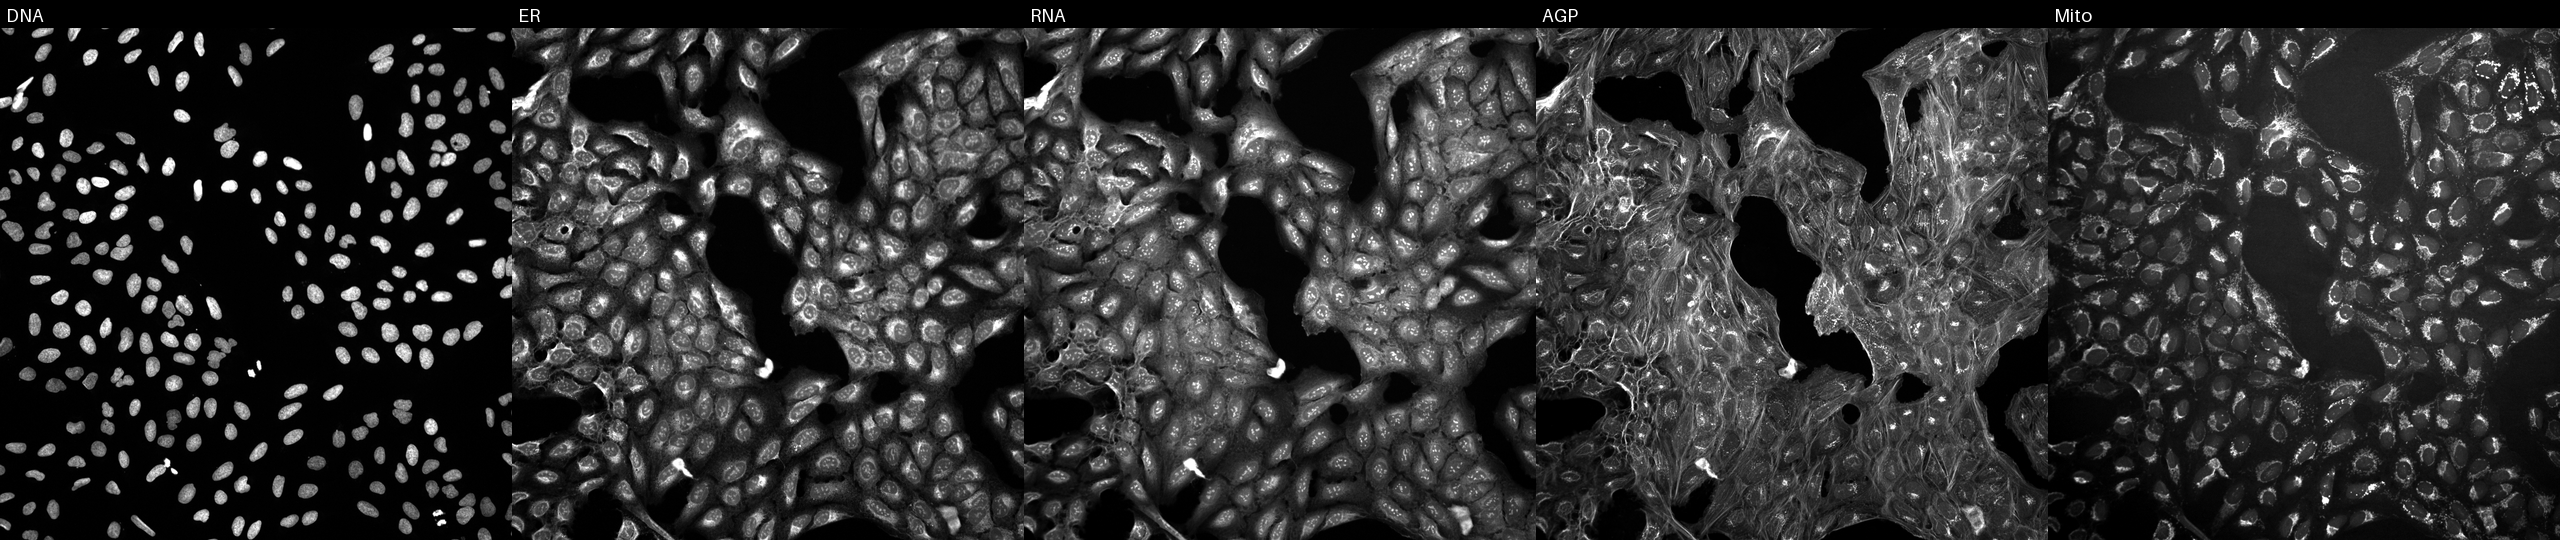
High-content fluorescence microscopy (Cell Painting). Cell line: U2OS. Perturbation: untreated (empty-well control). The five panels, left to right, show DNA, ER, RNA, AGP, and Mito. Source 10, plate Dest210531-152324, well F08.